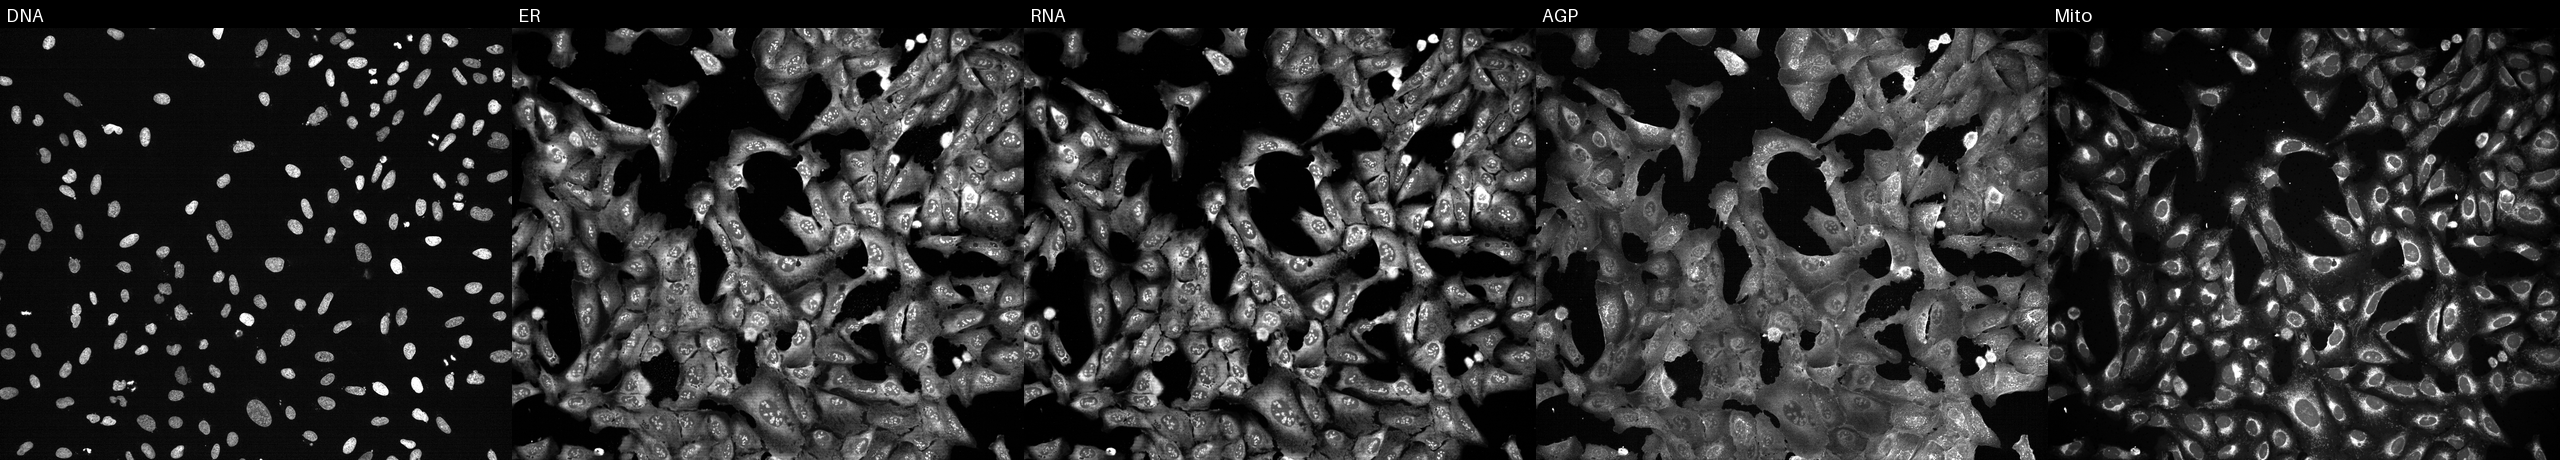
Five-channel Cell Painting image of U2OS cells with UGT2B17 knocked out by CRISPR (JUMP id JCP2022_807529). From left to right: DNA (nuclei); ER (endoplasmic reticulum); RNA (nucleoli and cytoplasmic RNA); AGP (actin cytoskeleton, Golgi, and plasma membrane); Mito (mitochondria).